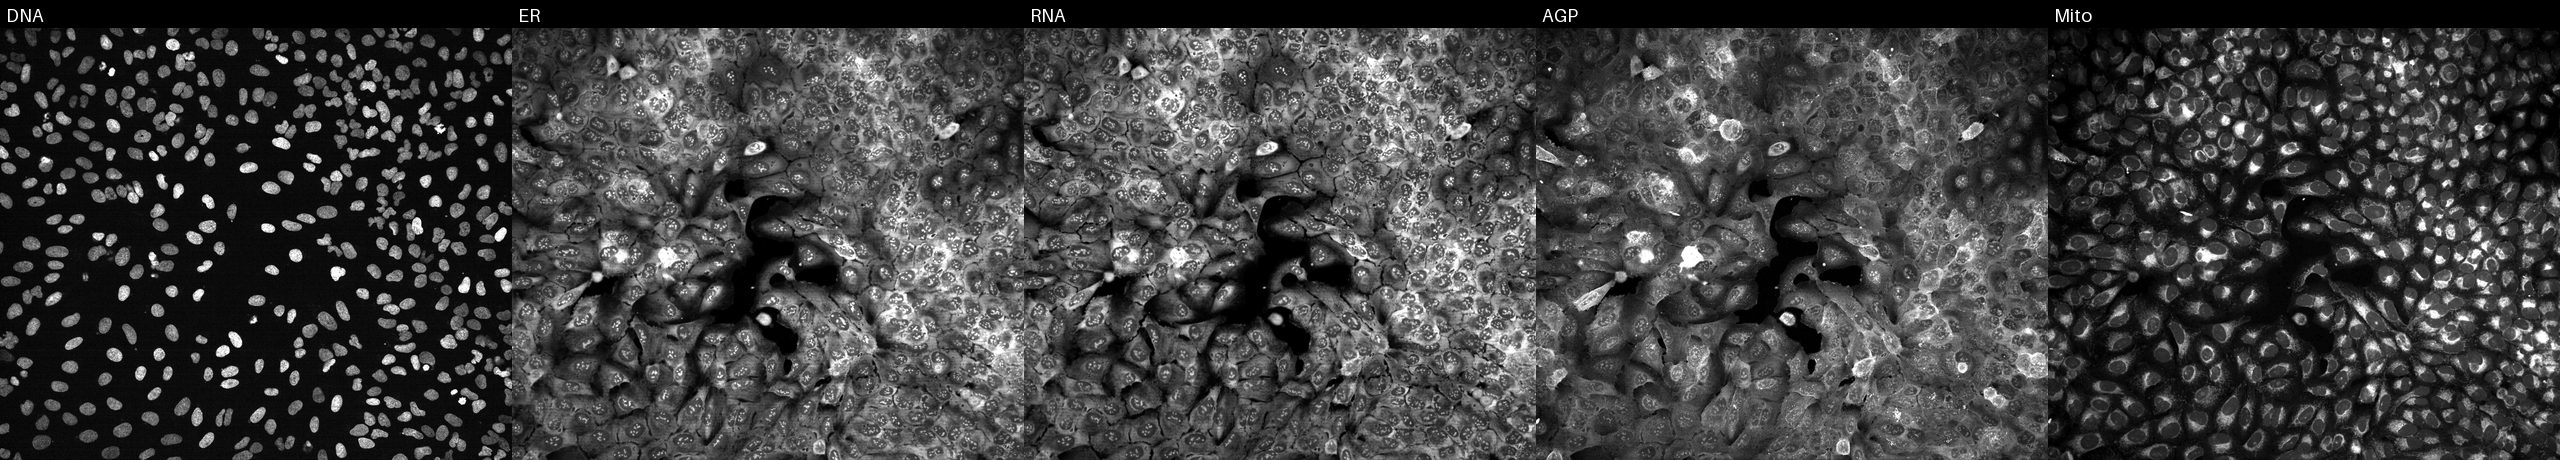
High-content fluorescence microscopy (Cell Painting). Cell line: U2OS. Perturbation: with NLRP11 knocked out by CRISPR. From left to right: DNA (nuclei); ER (endoplasmic reticulum); RNA (nucleoli and cytoplasmic RNA); AGP (actin cytoskeleton, Golgi, and plasma membrane); Mito (mitochondria).